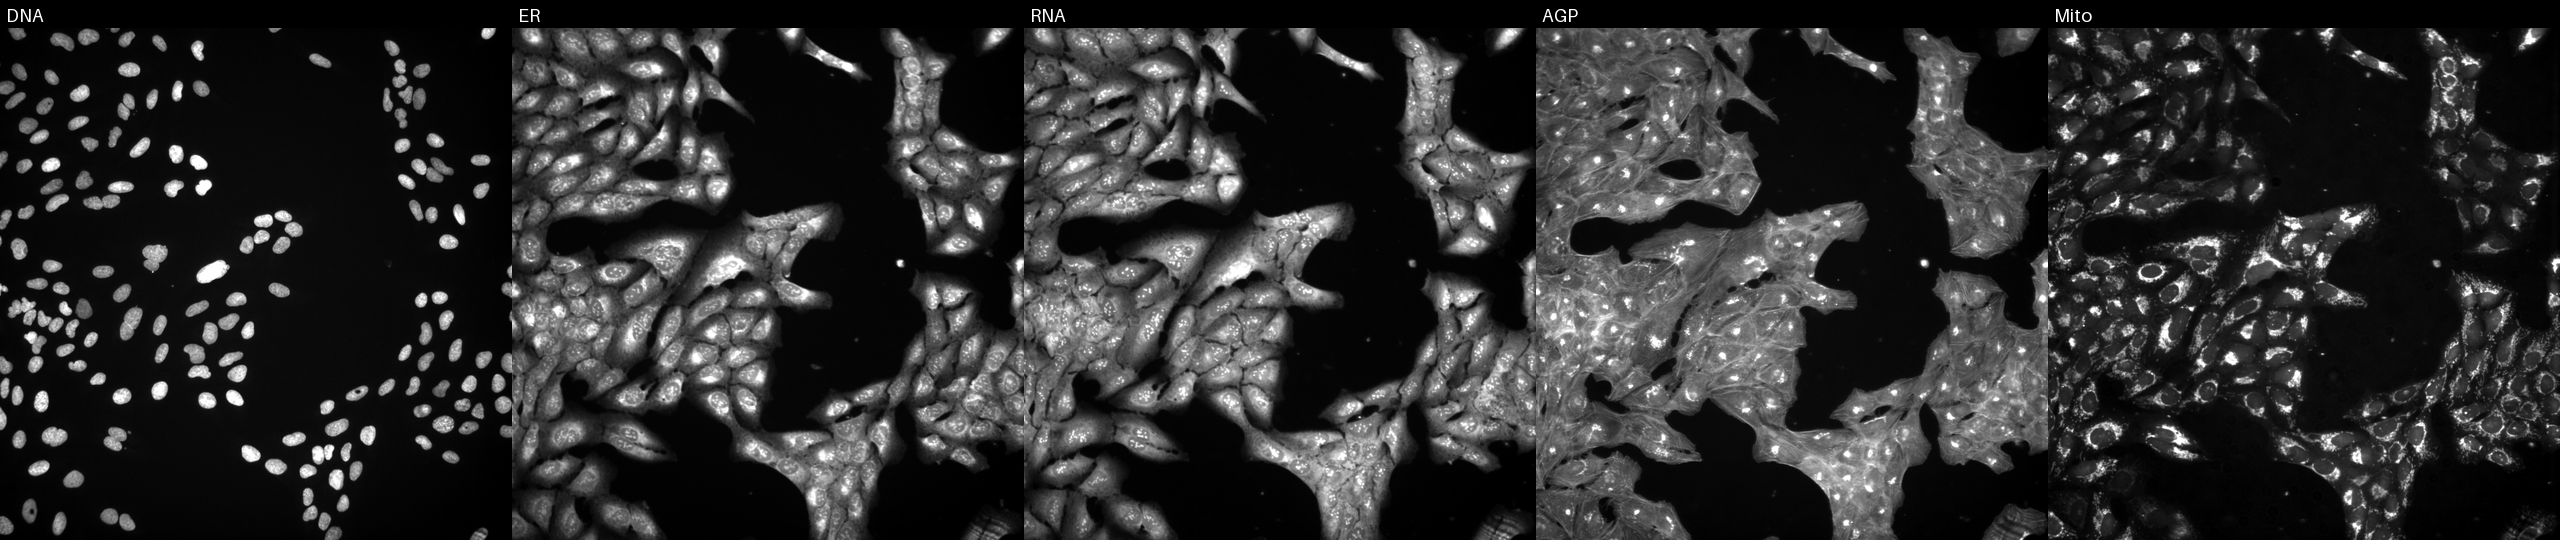
From left to right: Hoechst 33342, concanavalin A, SYTO 14, phalloidin and WGA, MitoTracker. U2OS osteosarcoma cells exposed to a small-molecule compound (InChIKey LNAQQMLPTPYGOS-UHFFFAOYSA-N) [SMILES: COc1ccc(Cc2nnn(CC(=O)O)n2)cc1]. Cell Painting assay, JUMP-CP dataset. Source 3, plate BR5867a3, well G20.